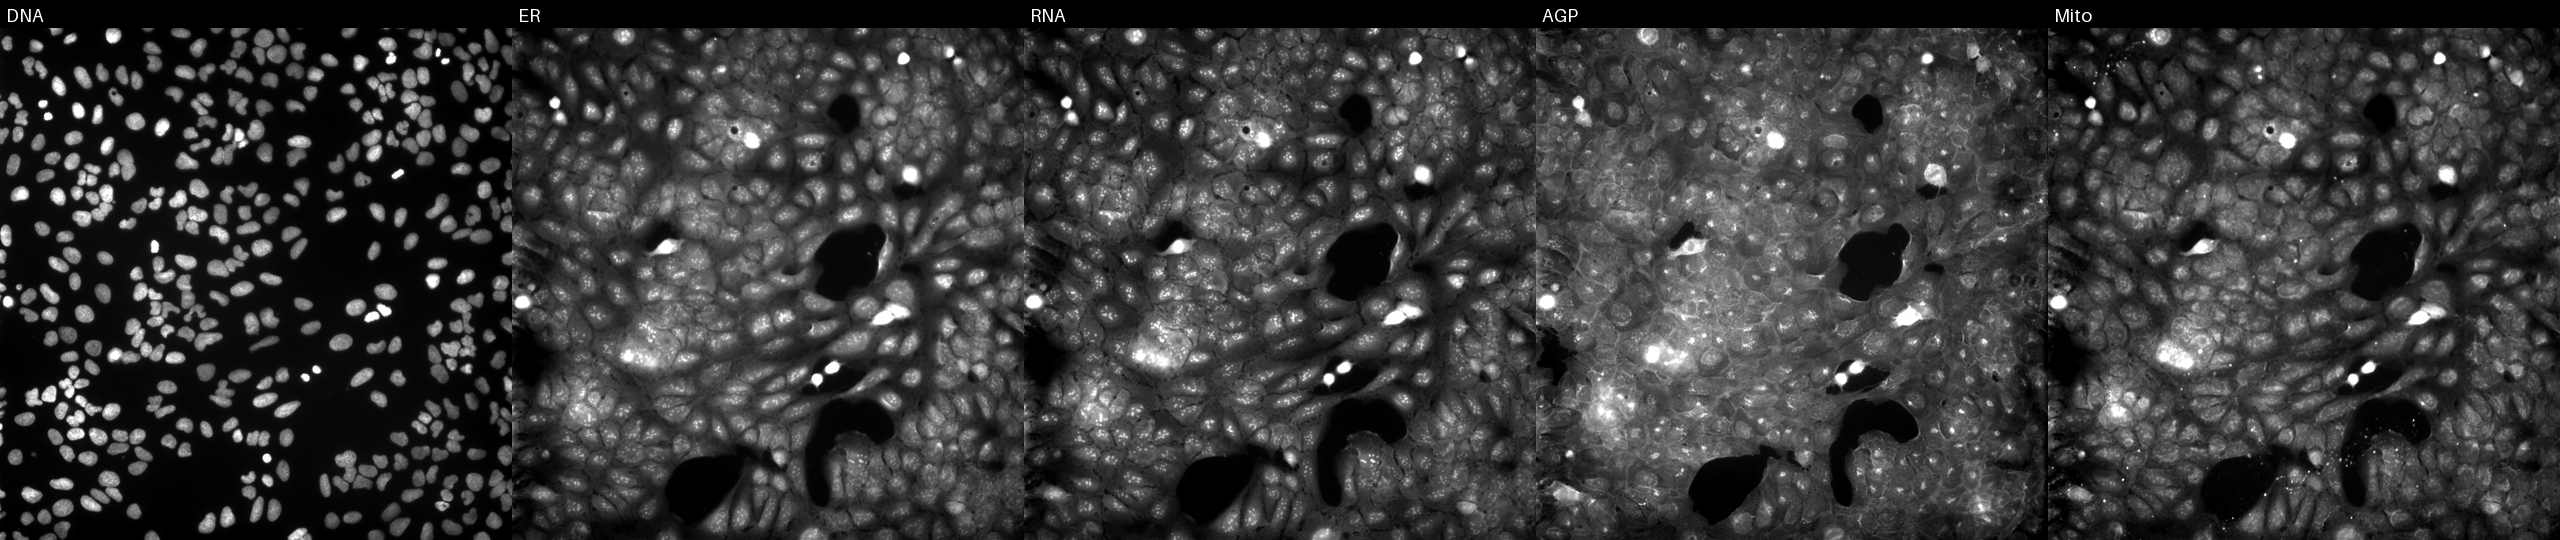
High-content fluorescence microscopy (Cell Painting). Cell line: U2OS. Perturbation: treated with a small-molecule compound (InChIKey XJRXUQAPJREHOO-UHFFFAOYSA-N) (JUMP id JCP2022_104076). From left to right: DNA, ER, RNA, AGP, and Mito. Source 9, plate GR00003381, well H22.